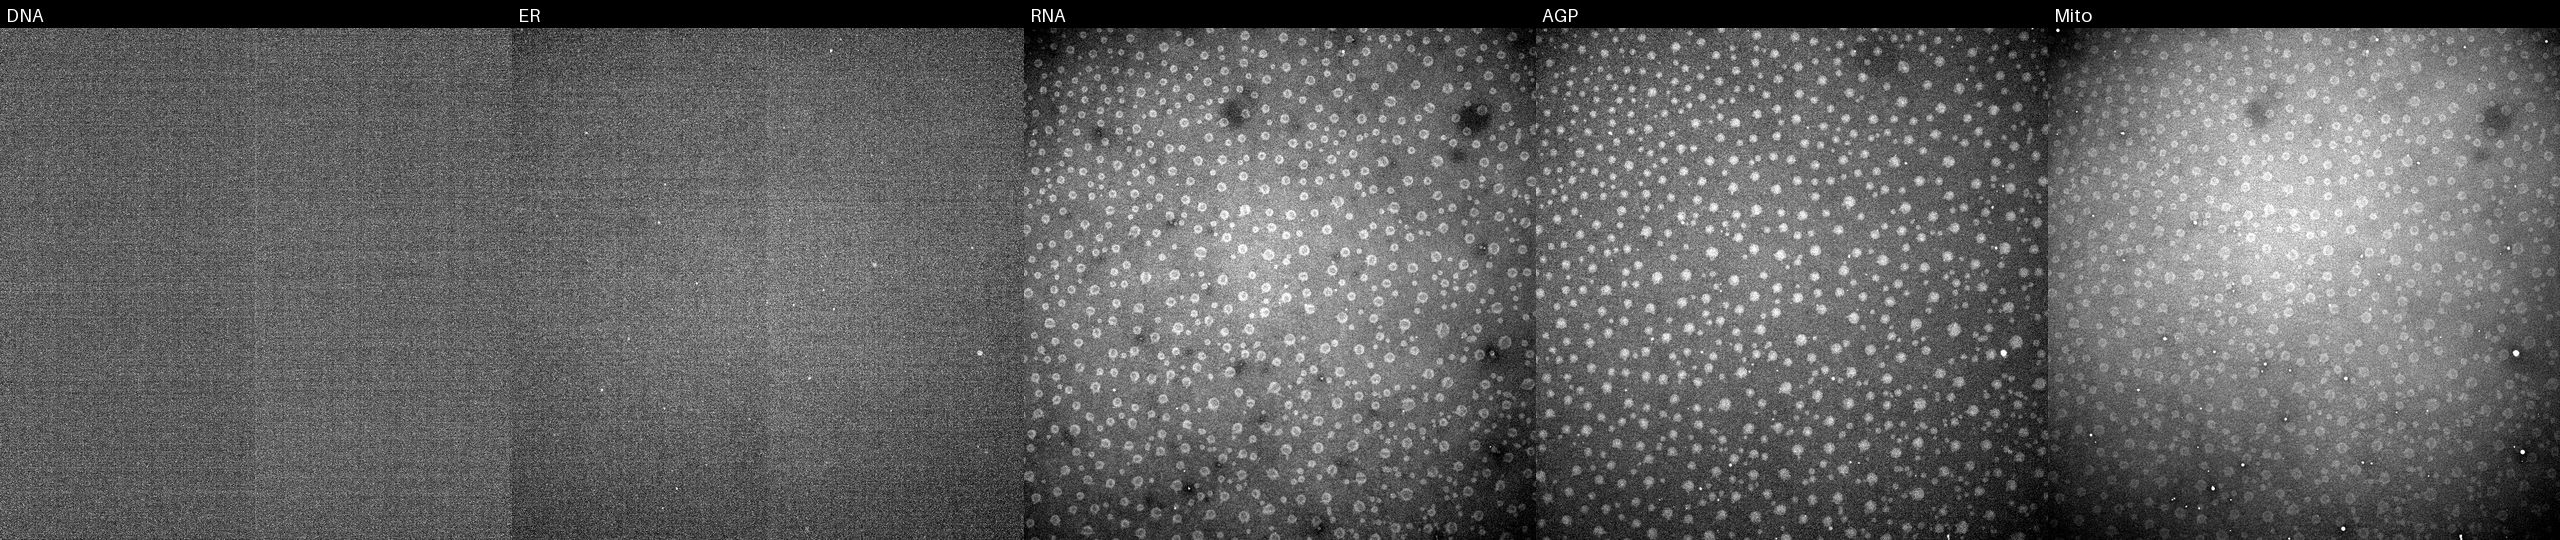
Five-channel Cell Painting image of U2OS cells with an unidentified perturbation (not annotated in JUMP metadata). Channels (left→right): DNA (nuclei); ER (endoplasmic reticulum); RNA (nucleoli and cytoplasmic RNA); AGP (actin cytoskeleton, Golgi, and plasma membrane); Mito (mitochondria). Source 5, plate ACPJUM032, well I17.